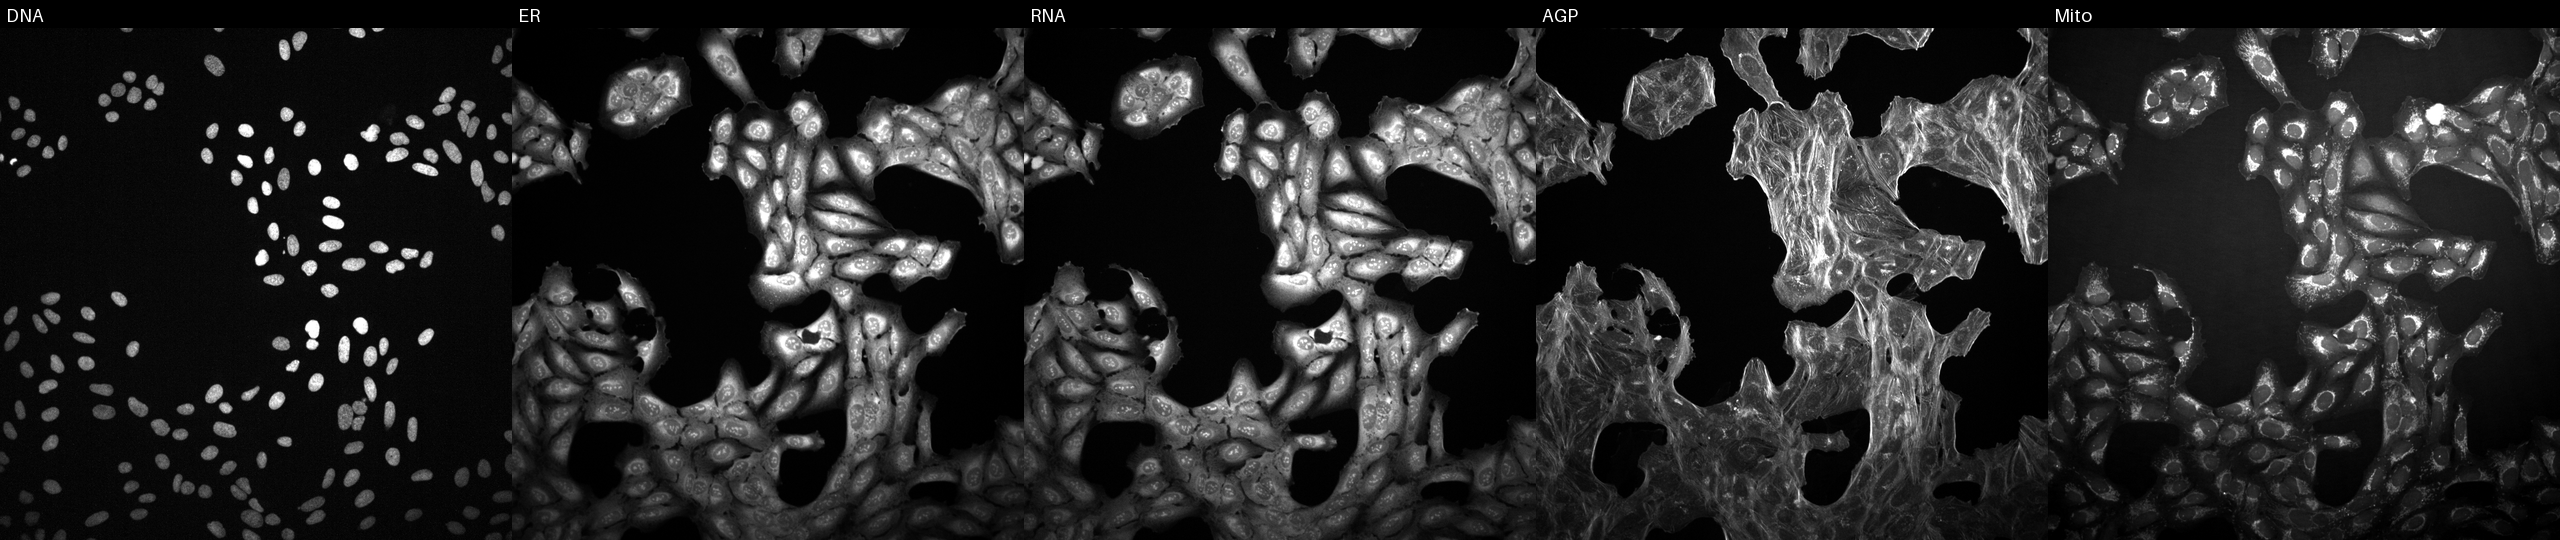
JUMP Cell Painting — TARGET2 plate. U2OS cells exposed to a small-molecule compound (InChIKey NITYDPDXAAFEIT-UHFFFAOYSA-N). Panels show, left to right, Hoechst 33342, concanavalin A, SYTO 14, phalloidin and WGA, MitoTracker. Source 2, plate 1053597936, well M17.